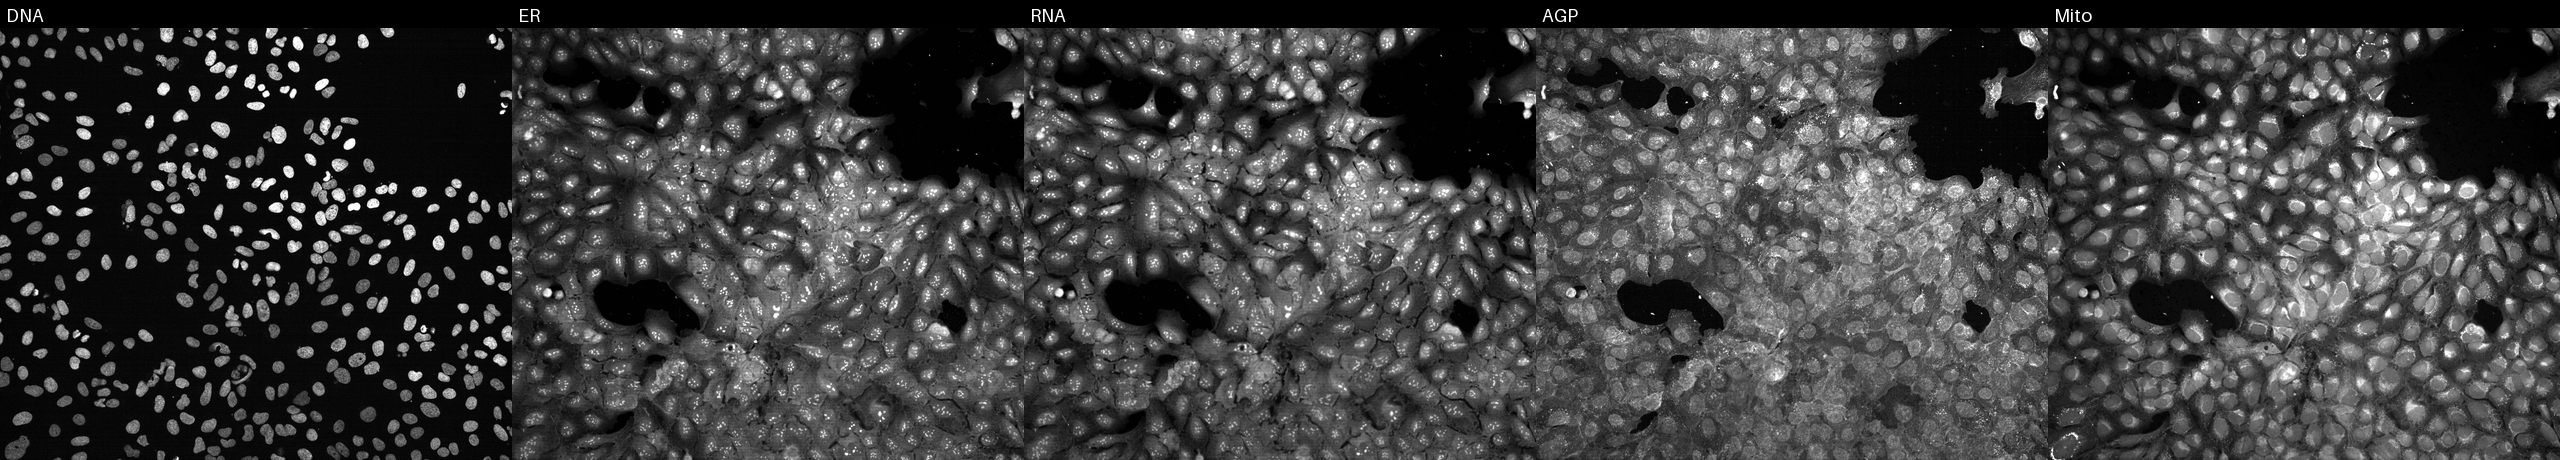
Five-channel Cell Painting image of U2OS cells following CRISPR knockout of MGST2. Panels show, left to right, DNA, ER, RNA, AGP, and Mito.